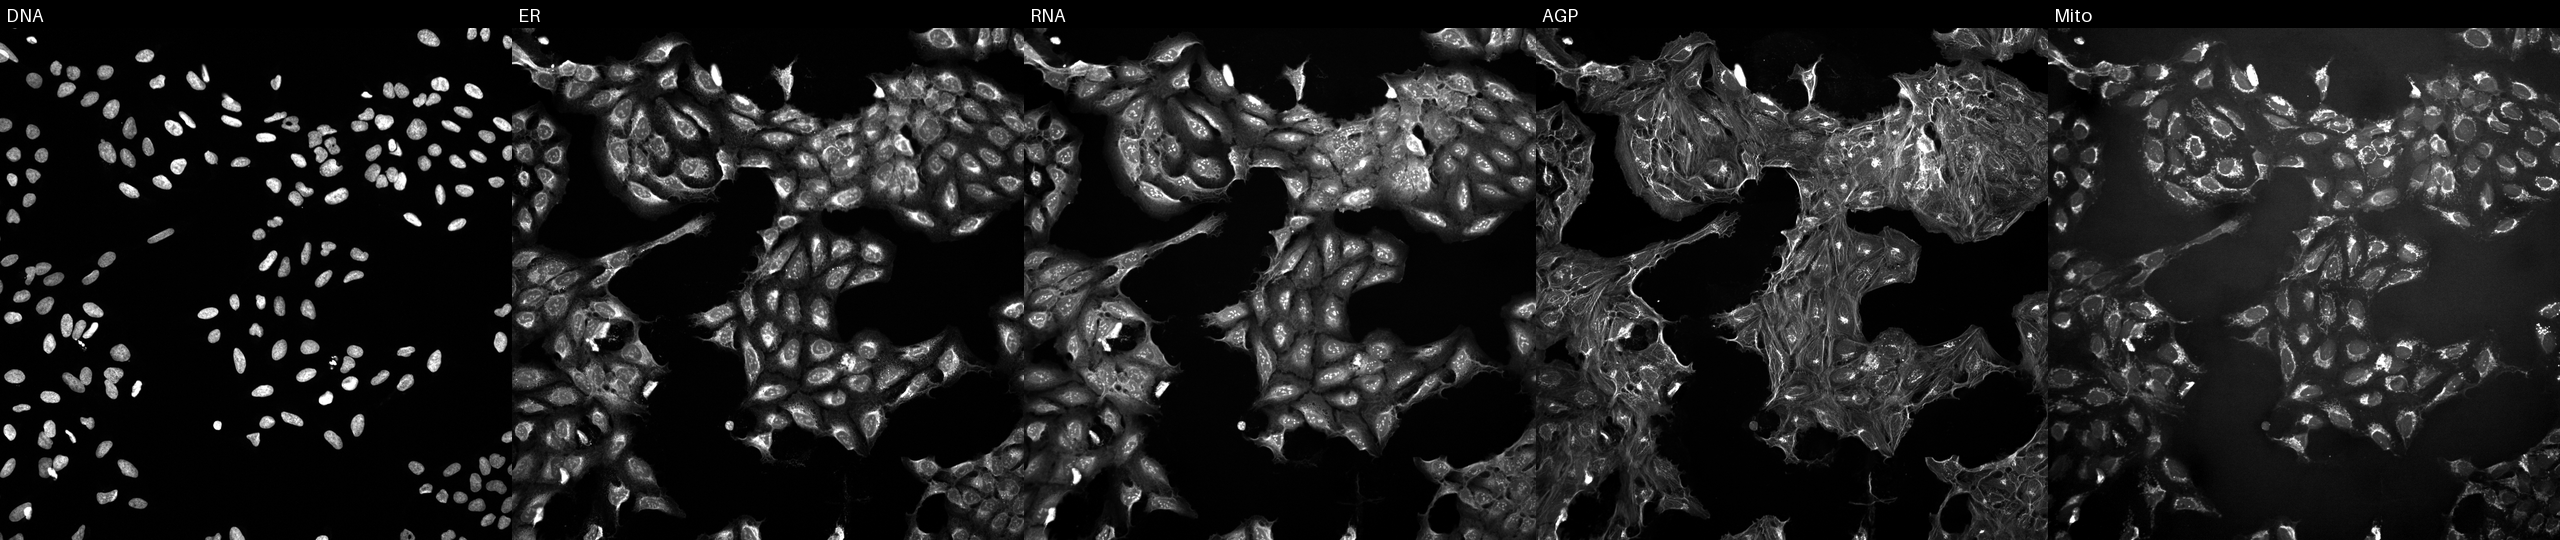
U2OS cells, Cell Painting assay, perturbed with a small-molecule compound (InChIKey ZKIDBCGUPPIVMK-UHFFFAOYSA-N). From left to right: DNA, ER, RNA, AGP, and Mito. Each panel is percentile-stretched 16-bit fluorescence. Source 10, plate Dest210531-152324, well I03.